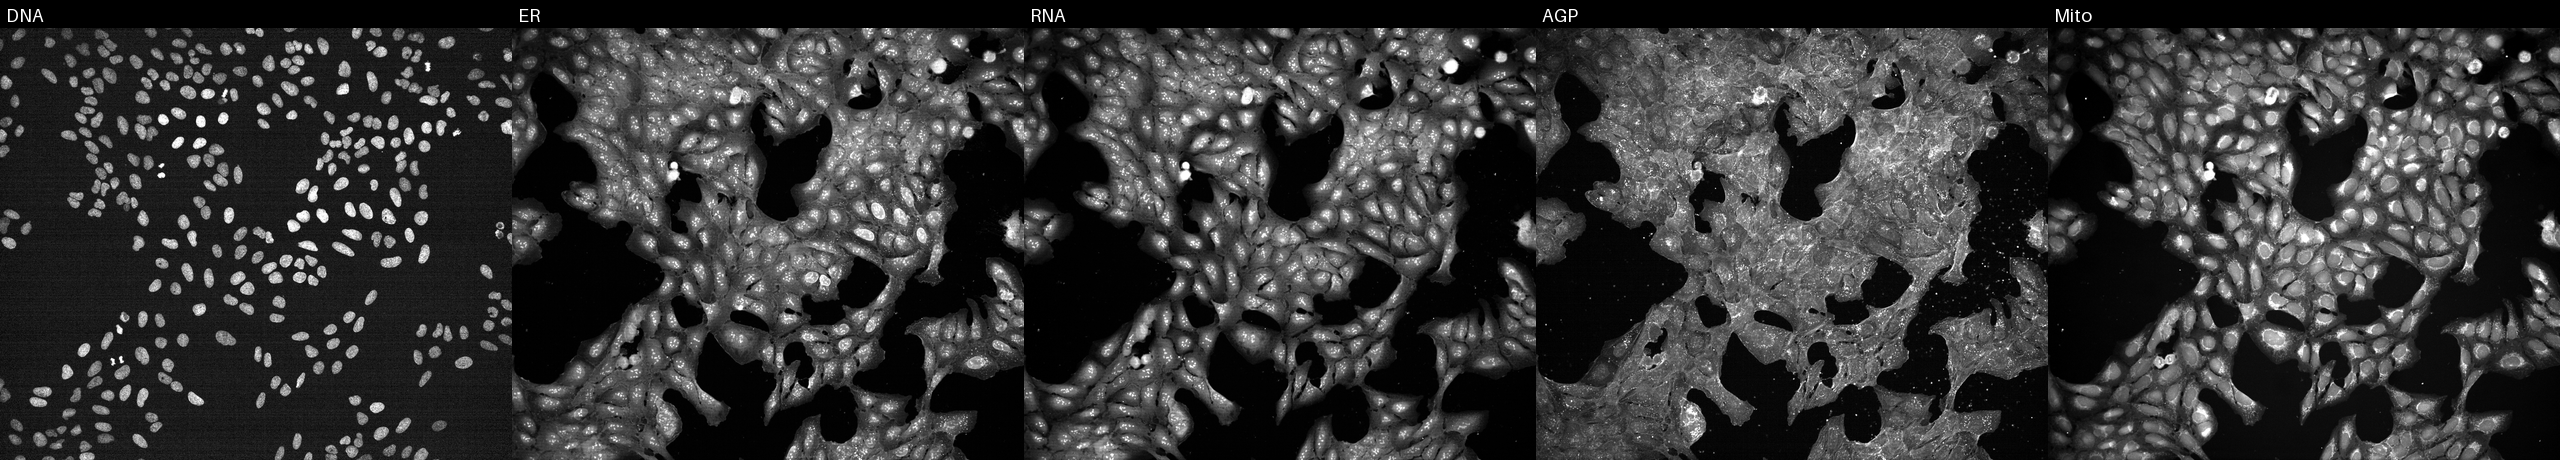
This image strip shows the five Cell Painting channels for a single field of U2OS cells exposed to a small-molecule compound. Panels show, left to right, DNA, ER, RNA, AGP, and Mito.